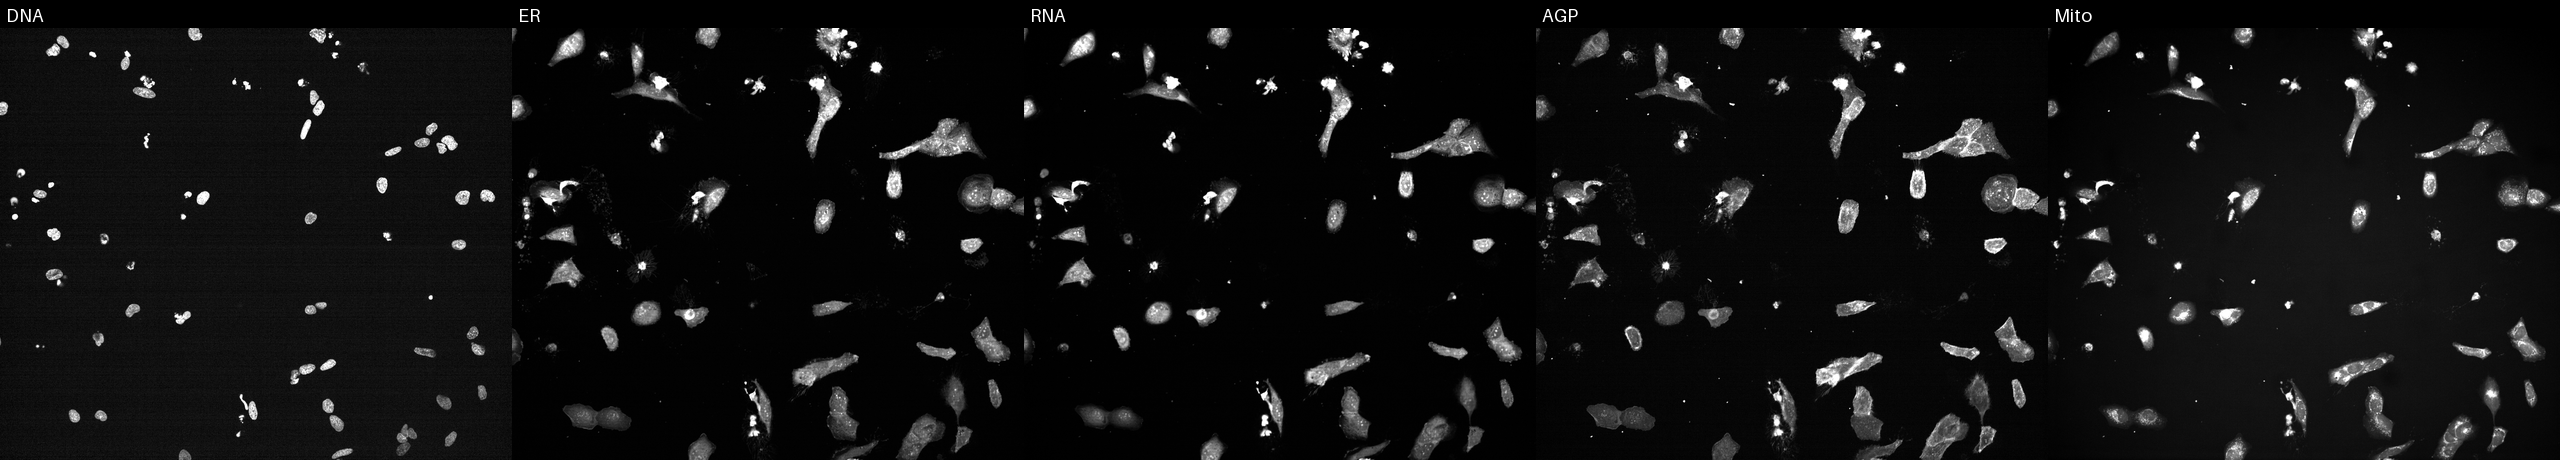
High-content fluorescence microscopy (Cell Painting). Cell line: U2OS. Perturbation: exposed to a small-molecule compound (InChIKey AYCPARAPKDAOEN-UHFFFAOYSA-N) [SMILES: Cc1nc(=Nc2[nH]nc3c2CN(C(=O)NC(CN(C)C)c2ccccc2)C3(C)C)c2sccc2[nH]1] (JUMP id JCP2022_004587). The five panels, left to right, show DNA (nuclei); ER (endoplasmic reticulum); RNA (nucleoli and cytoplasmic RNA); AGP (actin cytoskeleton, Golgi, and plasma membrane); Mito (mitochondria).